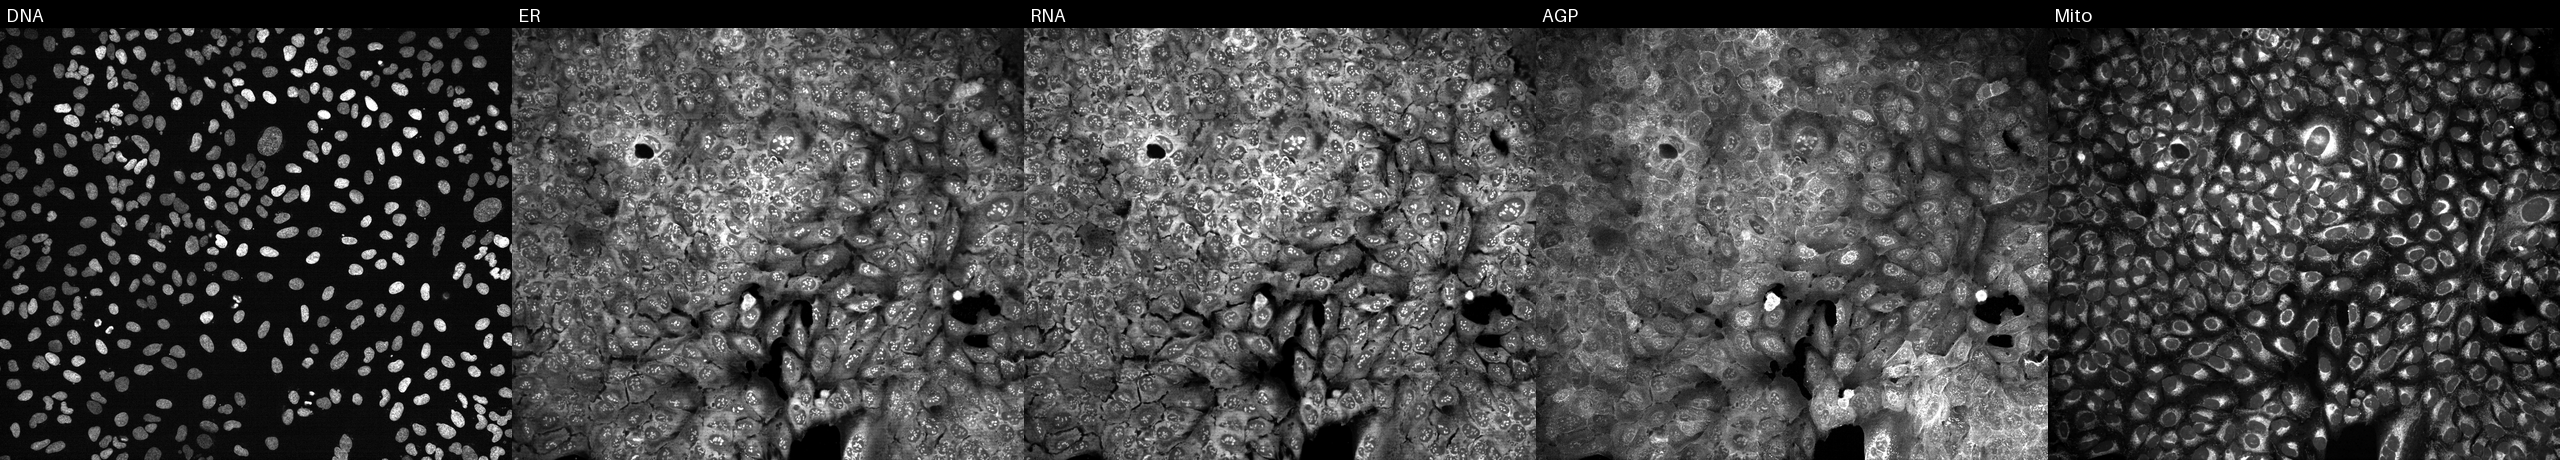
From left to right: DNA, ER, RNA, AGP, and Mito. U2OS osteosarcoma cells with SLC15A2 knocked out by CRISPR. Cell Painting assay, JUMP-CP dataset.